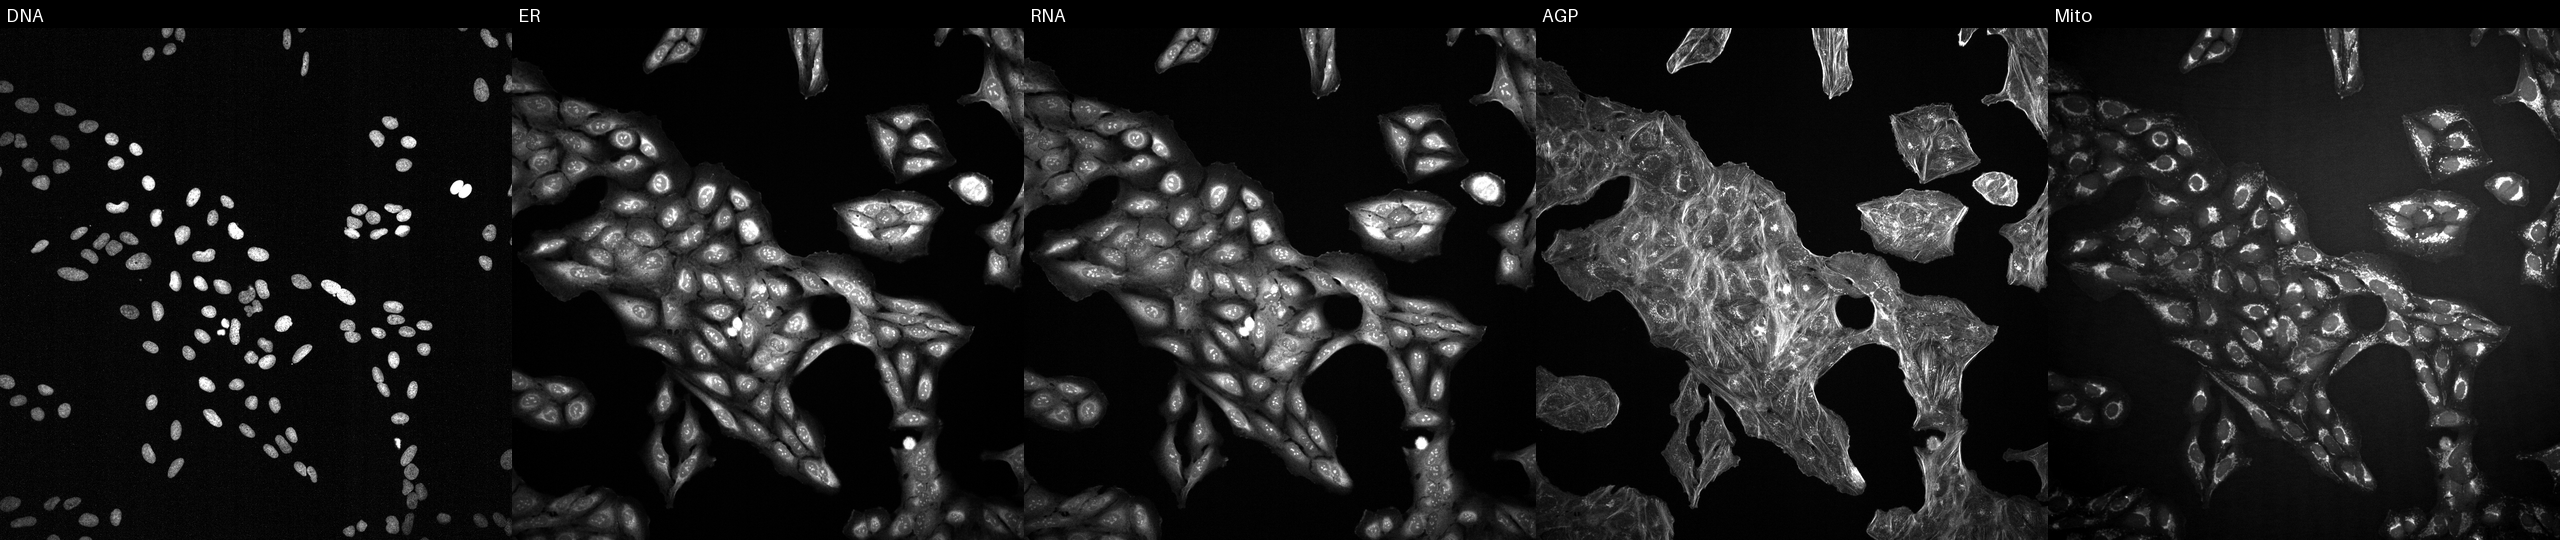
This image strip shows the five Cell Painting channels for a single field of U2OS cells perturbed with a small-molecule compound (InChIKey QXKHYNVANLEOEG-UHFFFAOYSA-N) [SMILES: COc1c2occc2cc2ccc(=O)oc12] (JUMP id JCP2022_076523). The five panels, left to right, show Hoechst 33342, concanavalin A, SYTO 14, phalloidin and WGA, MitoTracker.